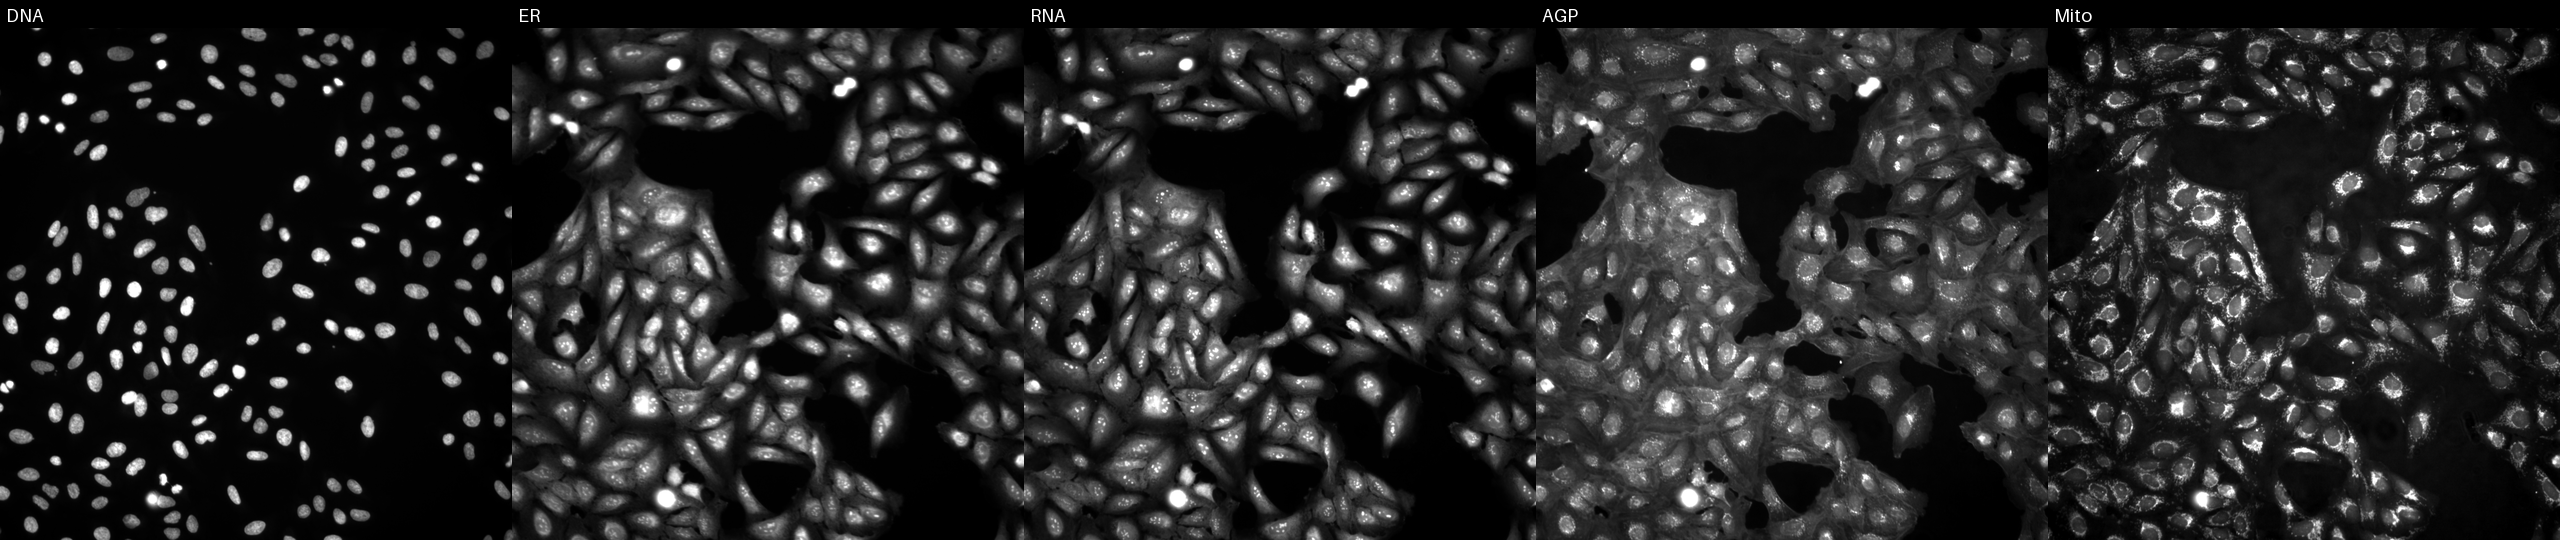
JUMP Cell Painting — ORF plate. U2OS cells in an empty control well (no perturbation) (JUMP id JCP2022_999999). Panels show, left to right, Hoechst 33342, concanavalin A, SYTO 14, phalloidin and WGA, MitoTracker.